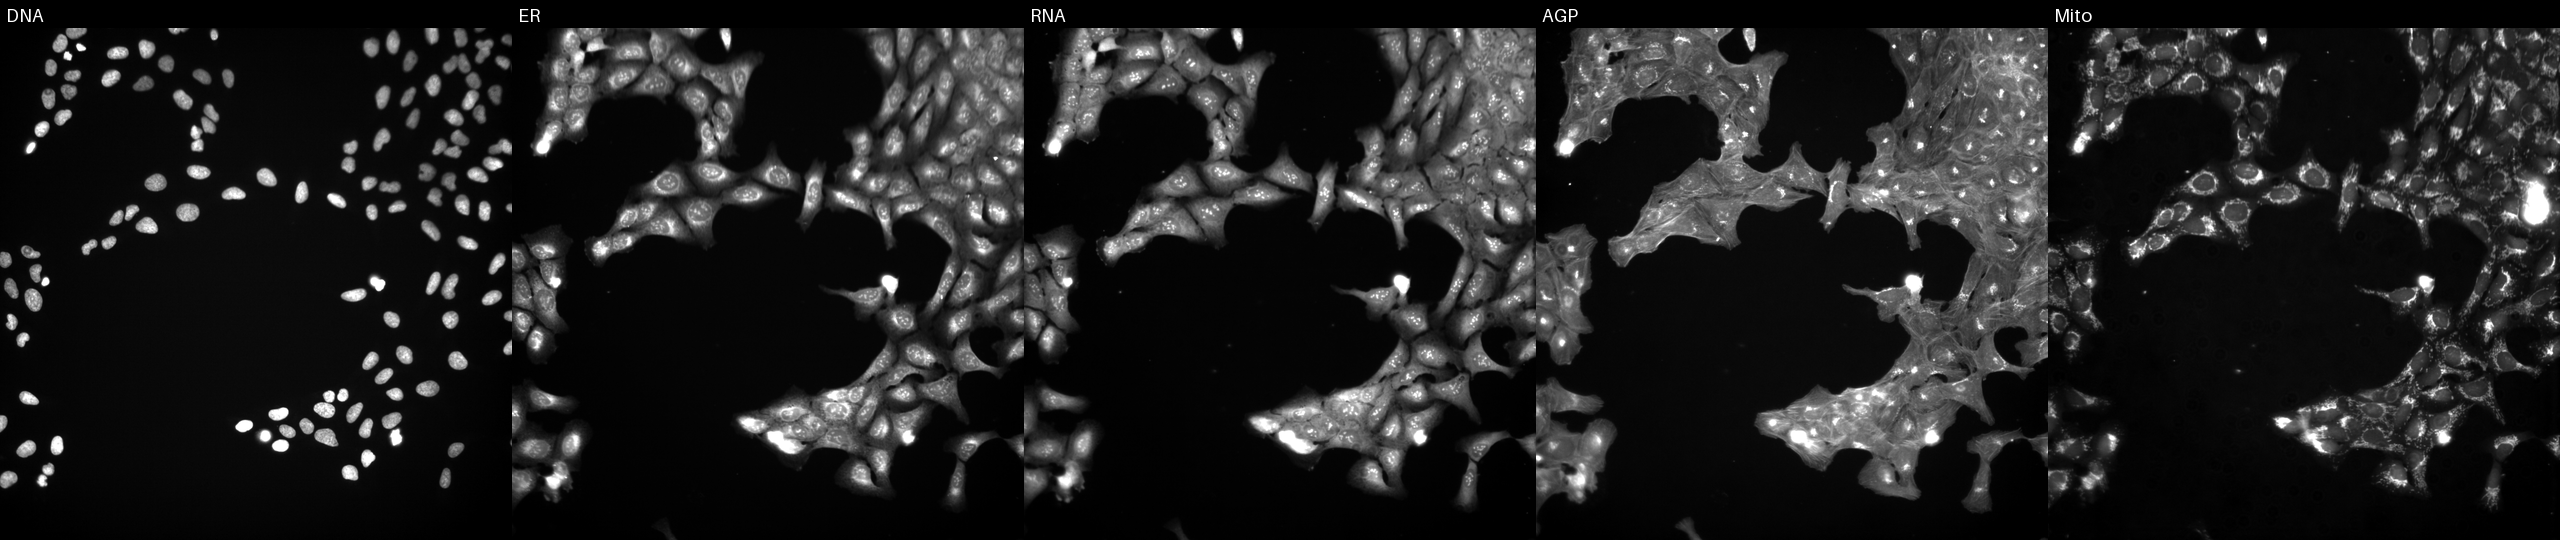
U2OS cells, Cell Painting assay, treated with a small-molecule compound. Panels show, left to right, DNA, ER, RNA, AGP, and Mito. Each panel is percentile-stretched 16-bit fluorescence. Source 3, plate BR5867a3, well A05.